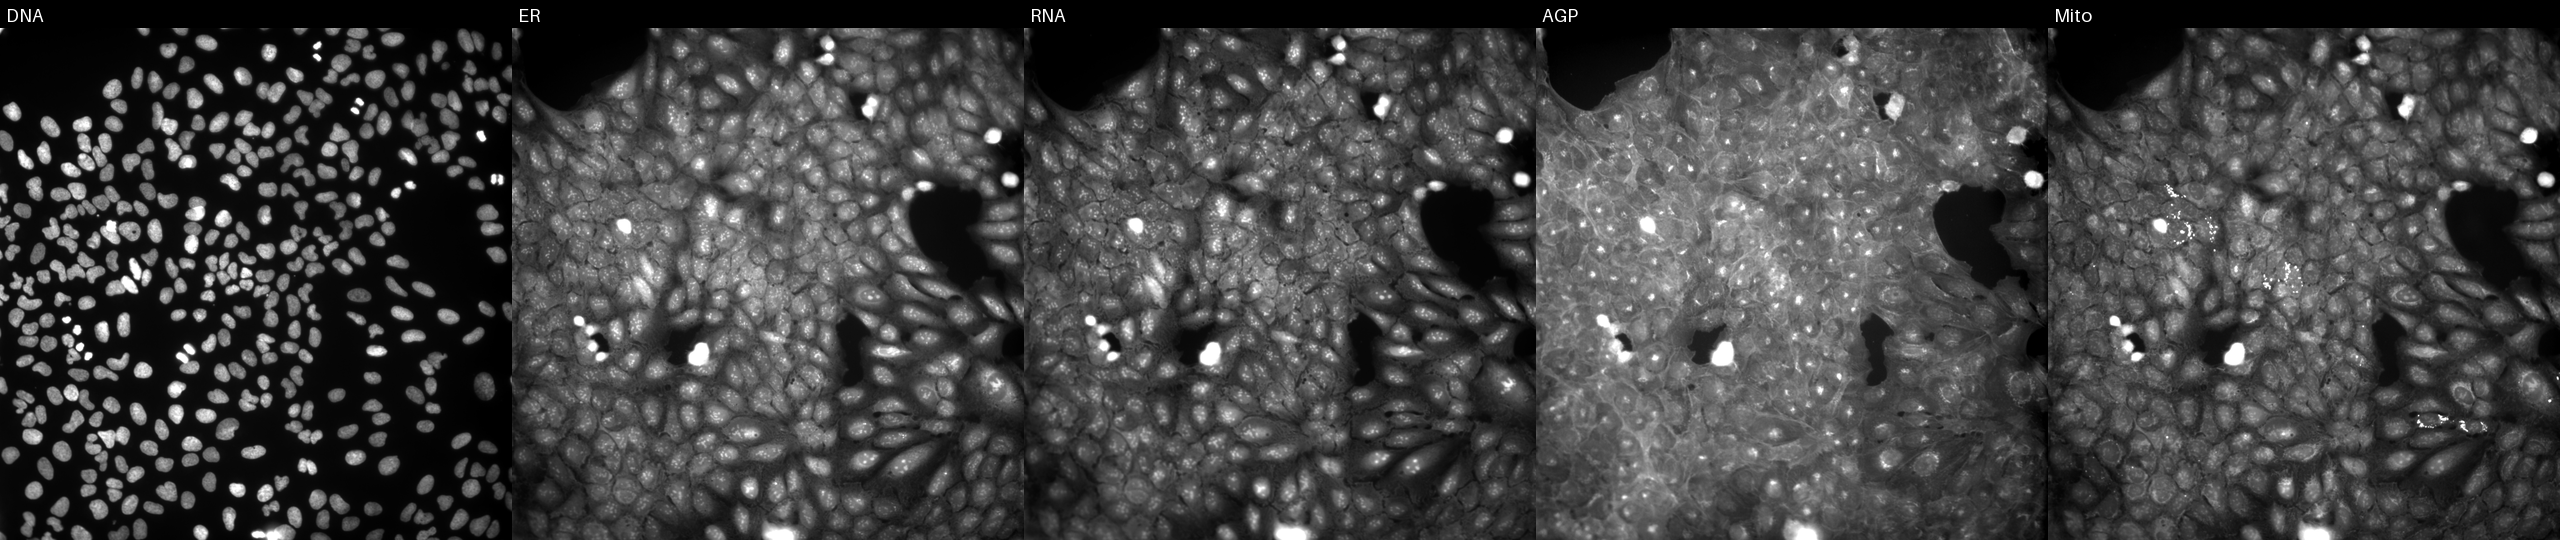
This image strip shows the five Cell Painting channels for a single field of U2OS cells perturbed with a small-molecule compound (InChIKey CYIGVTIYFCXPGH-UHFFFAOYSA-N) (JUMP id JCP2022_014232). The five panels, left to right, show DNA, ER, RNA, AGP, and Mito.